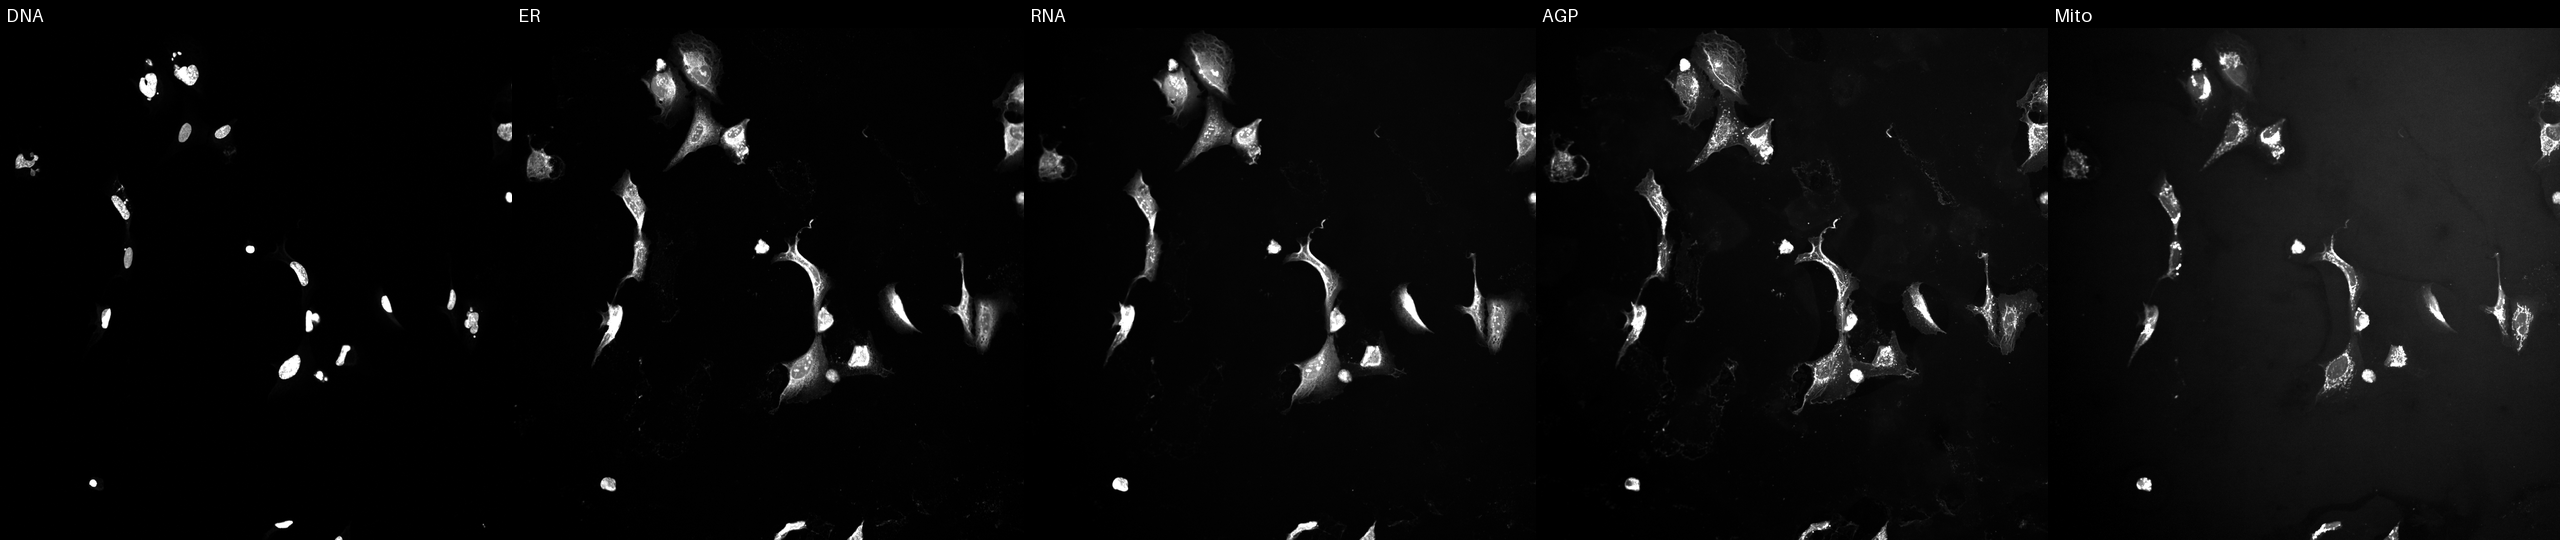
JUMP Cell Painting — TARGET2 plate. U2OS cells exposed to a small-molecule compound (JUMP id JCP2022_105442). Channels (left→right): DNA, ER, RNA, AGP, and Mito. Source 10, plate Dest210803-153958, well J20.